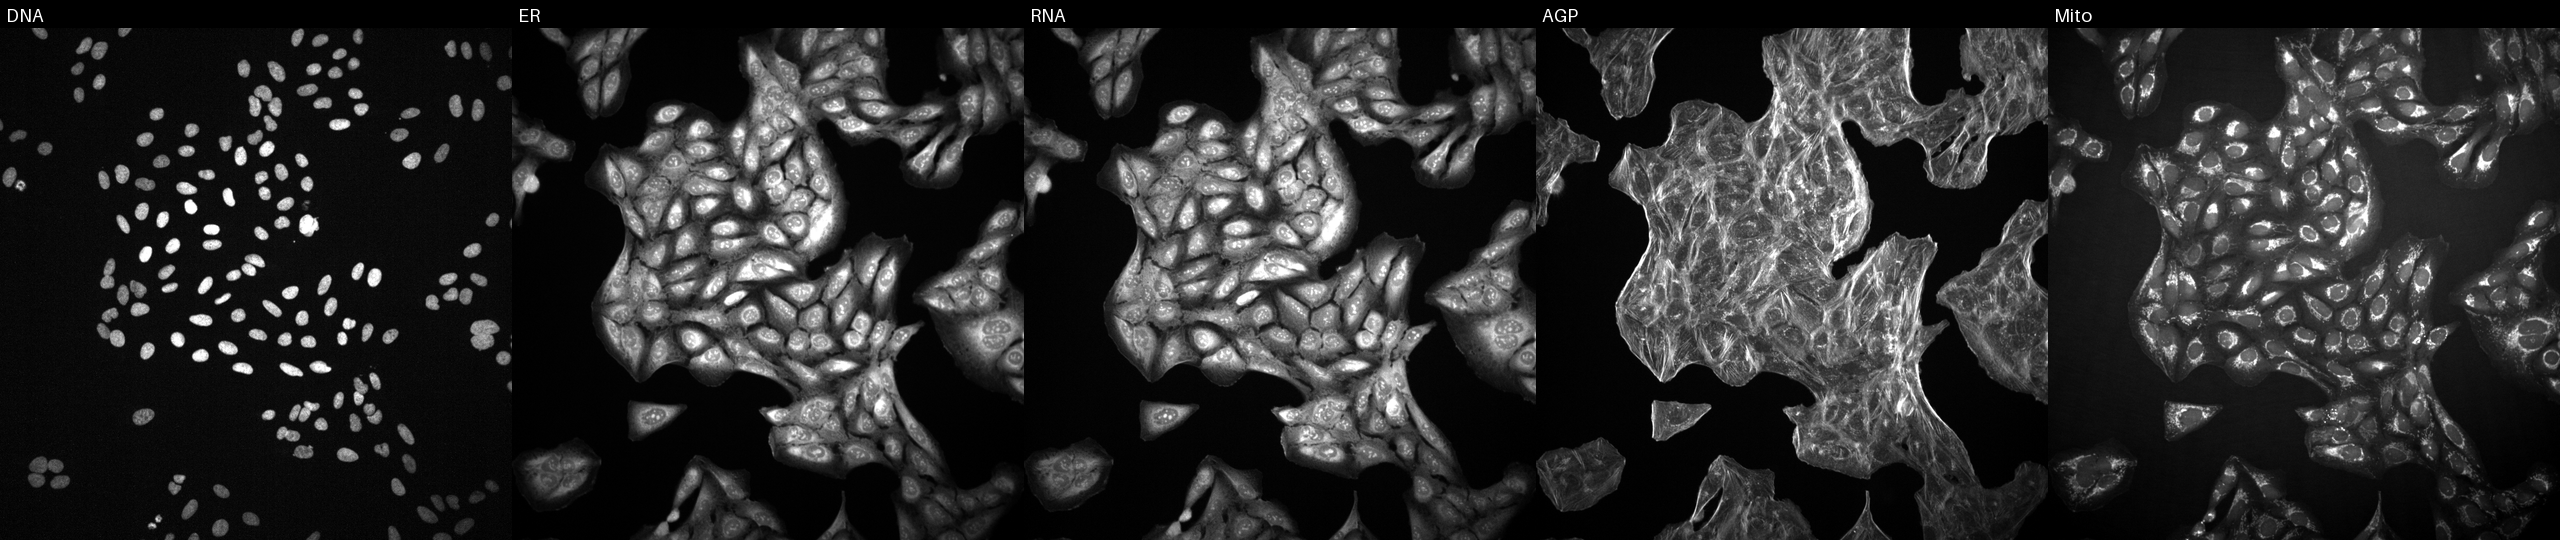
The five panels, left to right, show DNA (nuclei); ER (endoplasmic reticulum); RNA (nucleoli and cytoplasmic RNA); AGP (actin cytoskeleton, Golgi, and plasma membrane); Mito (mitochondria). U2OS osteosarcoma cells perturbed with a small-molecule compound. Cell Painting assay, JUMP-CP dataset.